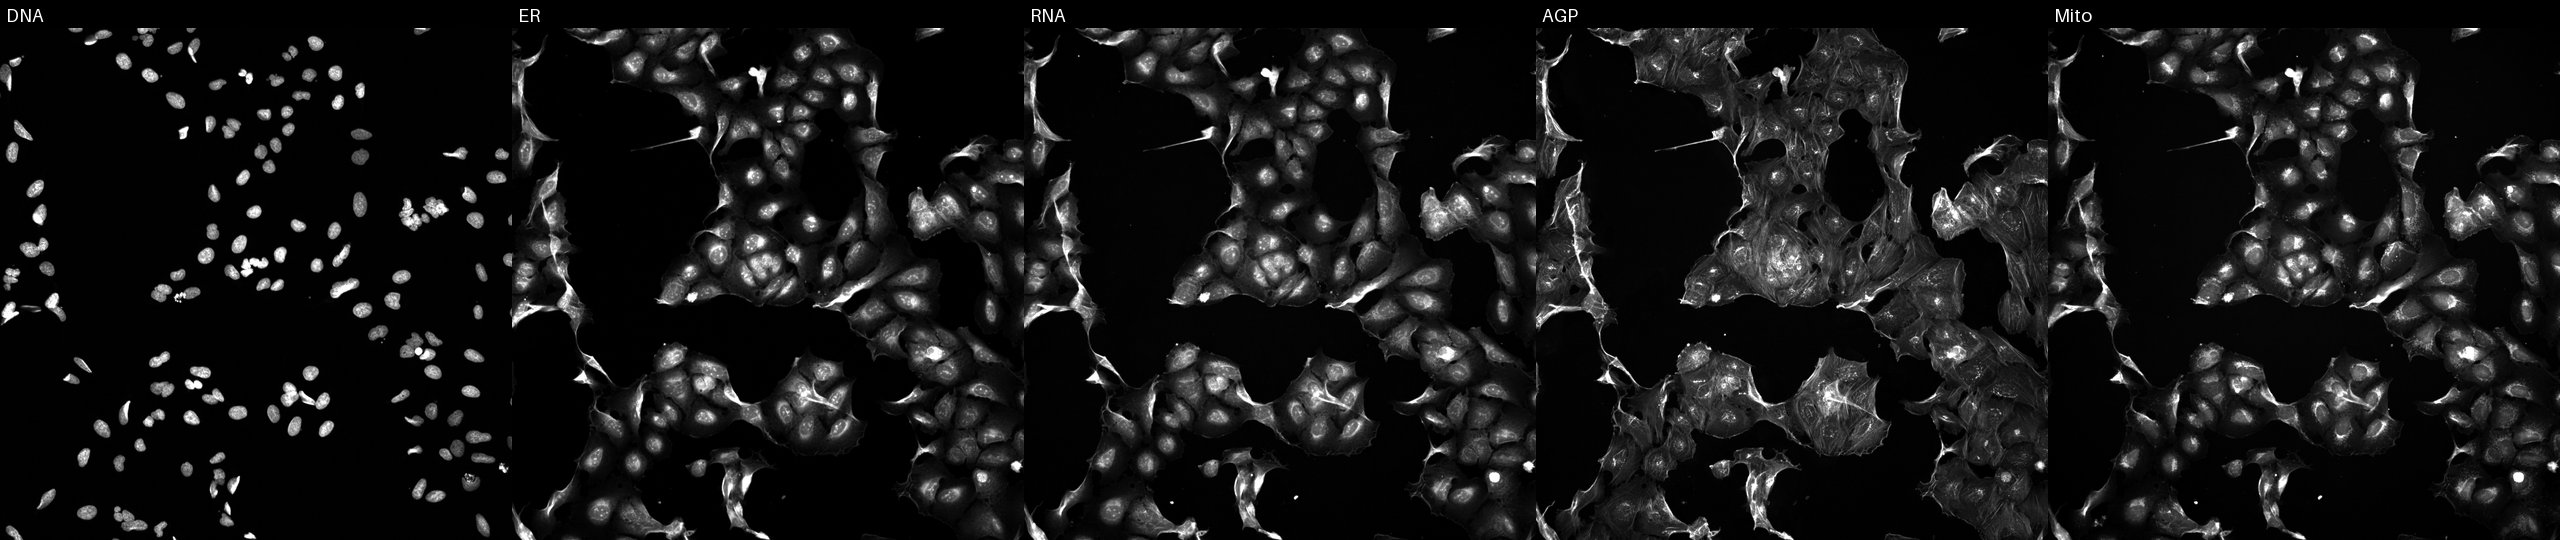
Five-channel Cell Painting image of U2OS cells treated with TC-S-7004 (positive-control compound) (JUMP id JCP2022_012818). From left to right: DNA (nuclei); ER (endoplasmic reticulum); RNA (nucleoli and cytoplasmic RNA); AGP (actin cytoskeleton, Golgi, and plasma membrane); Mito (mitochondria).